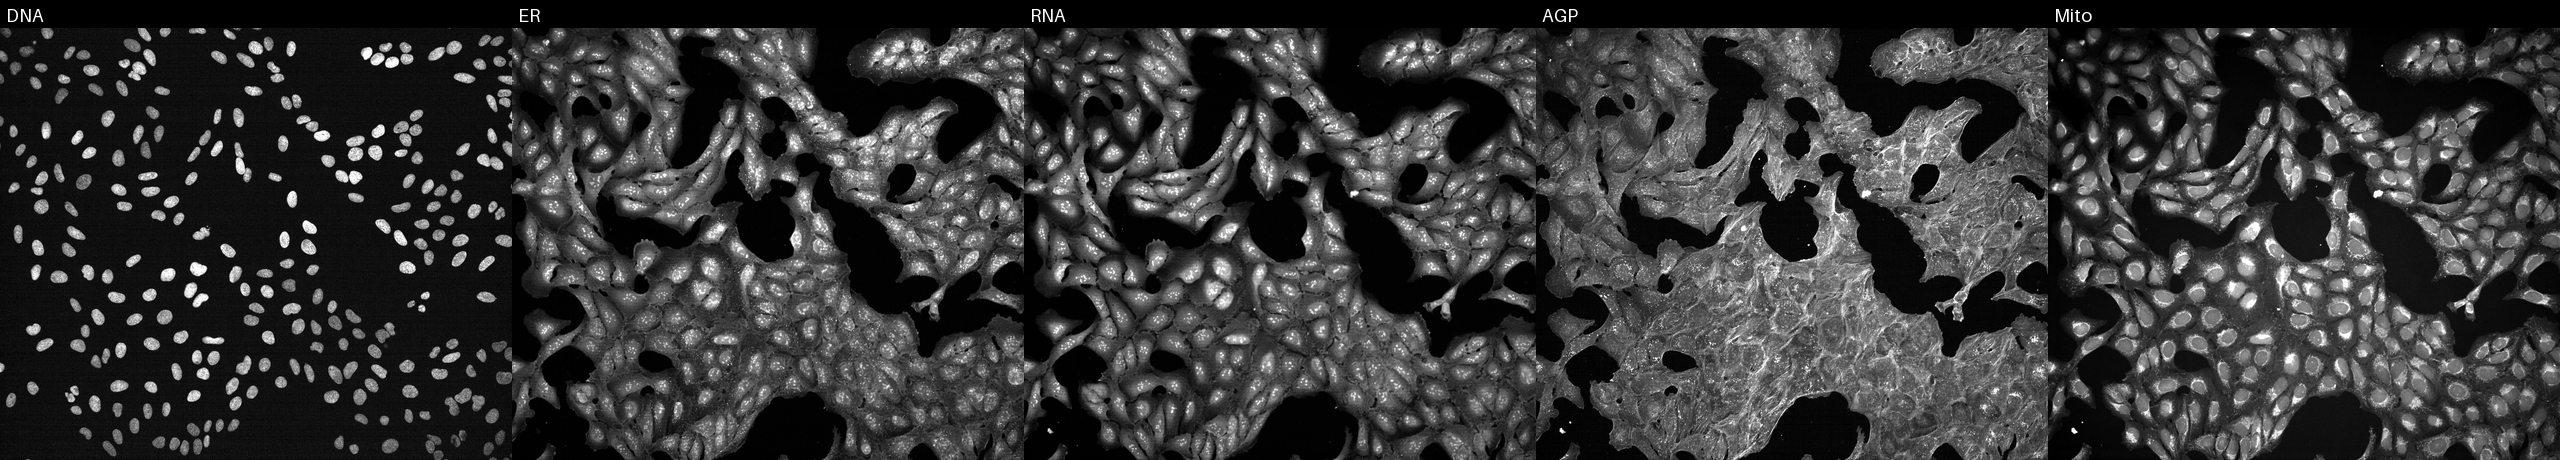
Five-channel Cell Painting image of U2OS cells exposed to a small-molecule compound (InChIKey HSUGRBWQSSZJOP-UHFFFAOYSA-N). The five panels, left to right, show Hoechst 33342, concanavalin A, SYTO 14, phalloidin and WGA, MitoTracker.